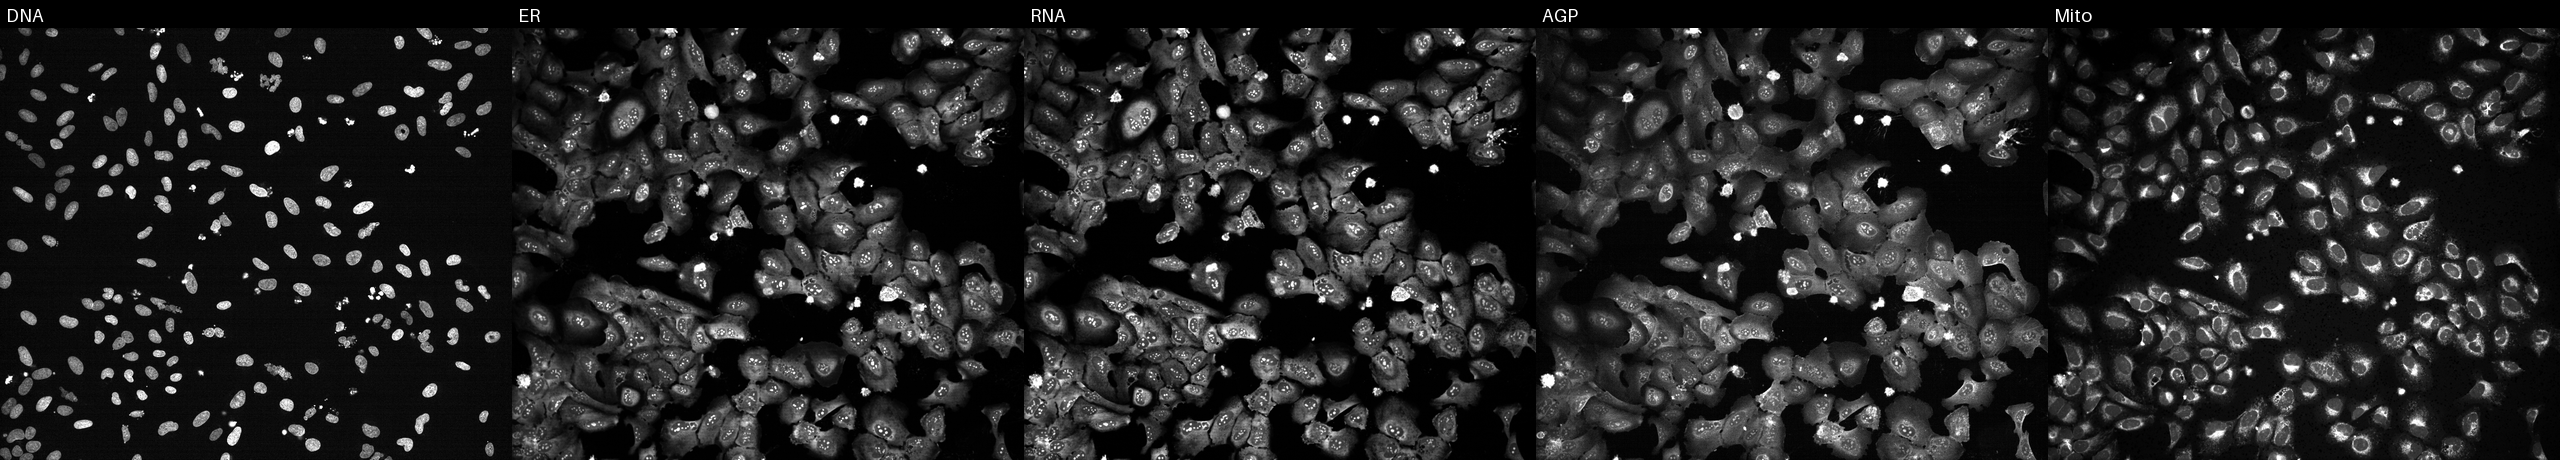
High-content fluorescence microscopy (Cell Painting). Cell line: U2OS. Perturbation: treated with TC-S-7004 (positive-control compound) (JUMP id JCP2022_012818). Channels (left→right): Hoechst 33342, concanavalin A, SYTO 14, phalloidin and WGA, MitoTracker.